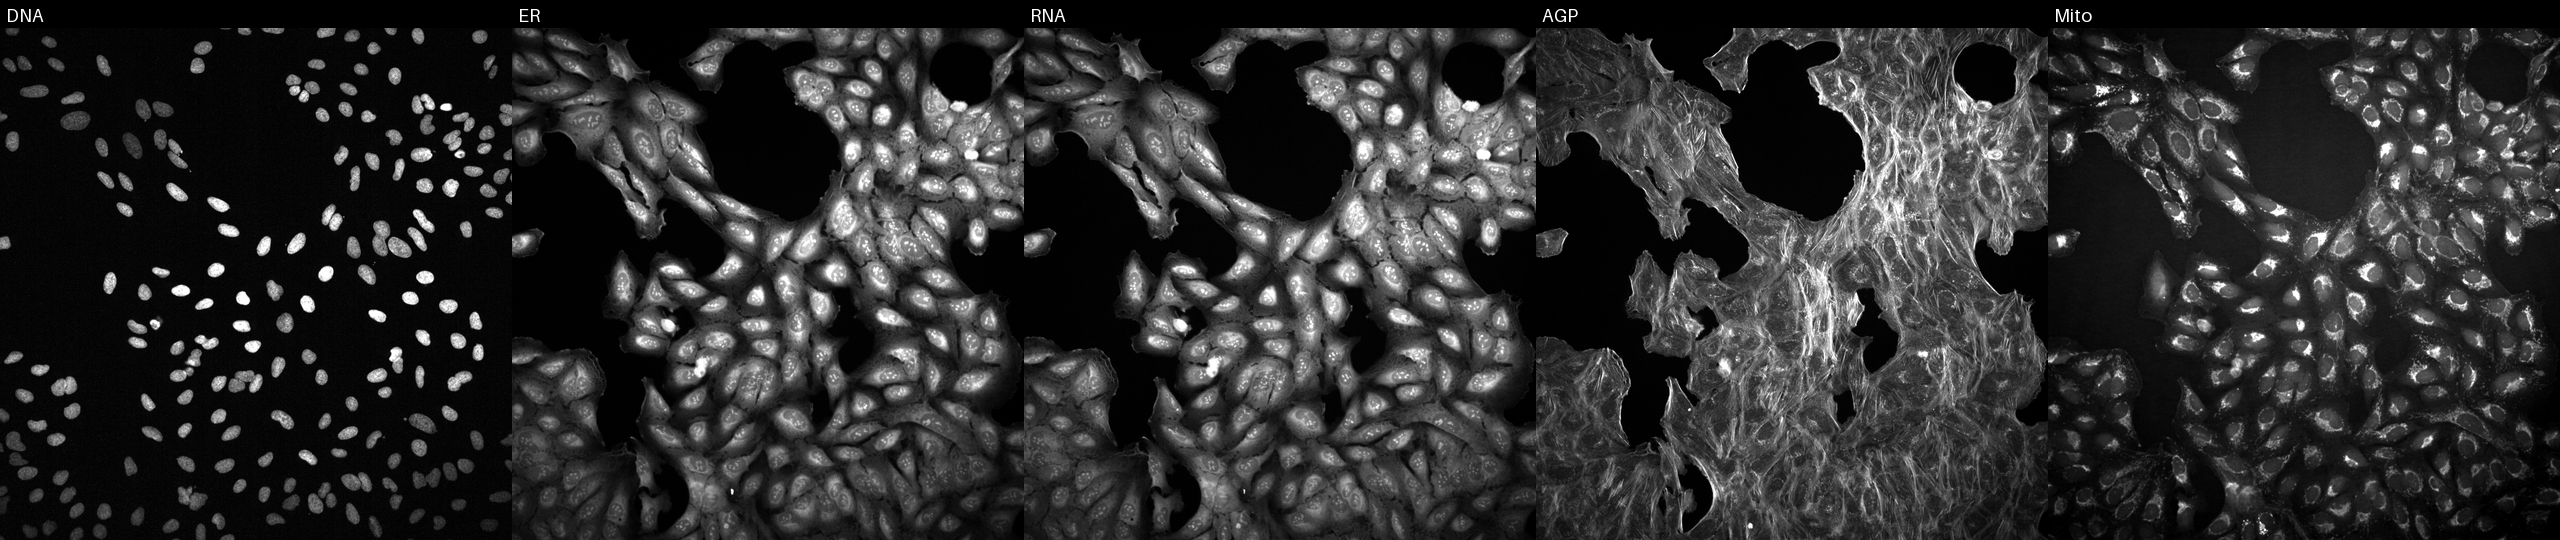
High-content fluorescence microscopy (Cell Painting). Cell line: U2OS. Perturbation: with an unidentified perturbation (not annotated in JUMP metadata). Panels show, left to right, DNA (nuclei); ER (endoplasmic reticulum); RNA (nucleoli and cytoplasmic RNA); AGP (actin cytoskeleton, Golgi, and plasma membrane); Mito (mitochondria).